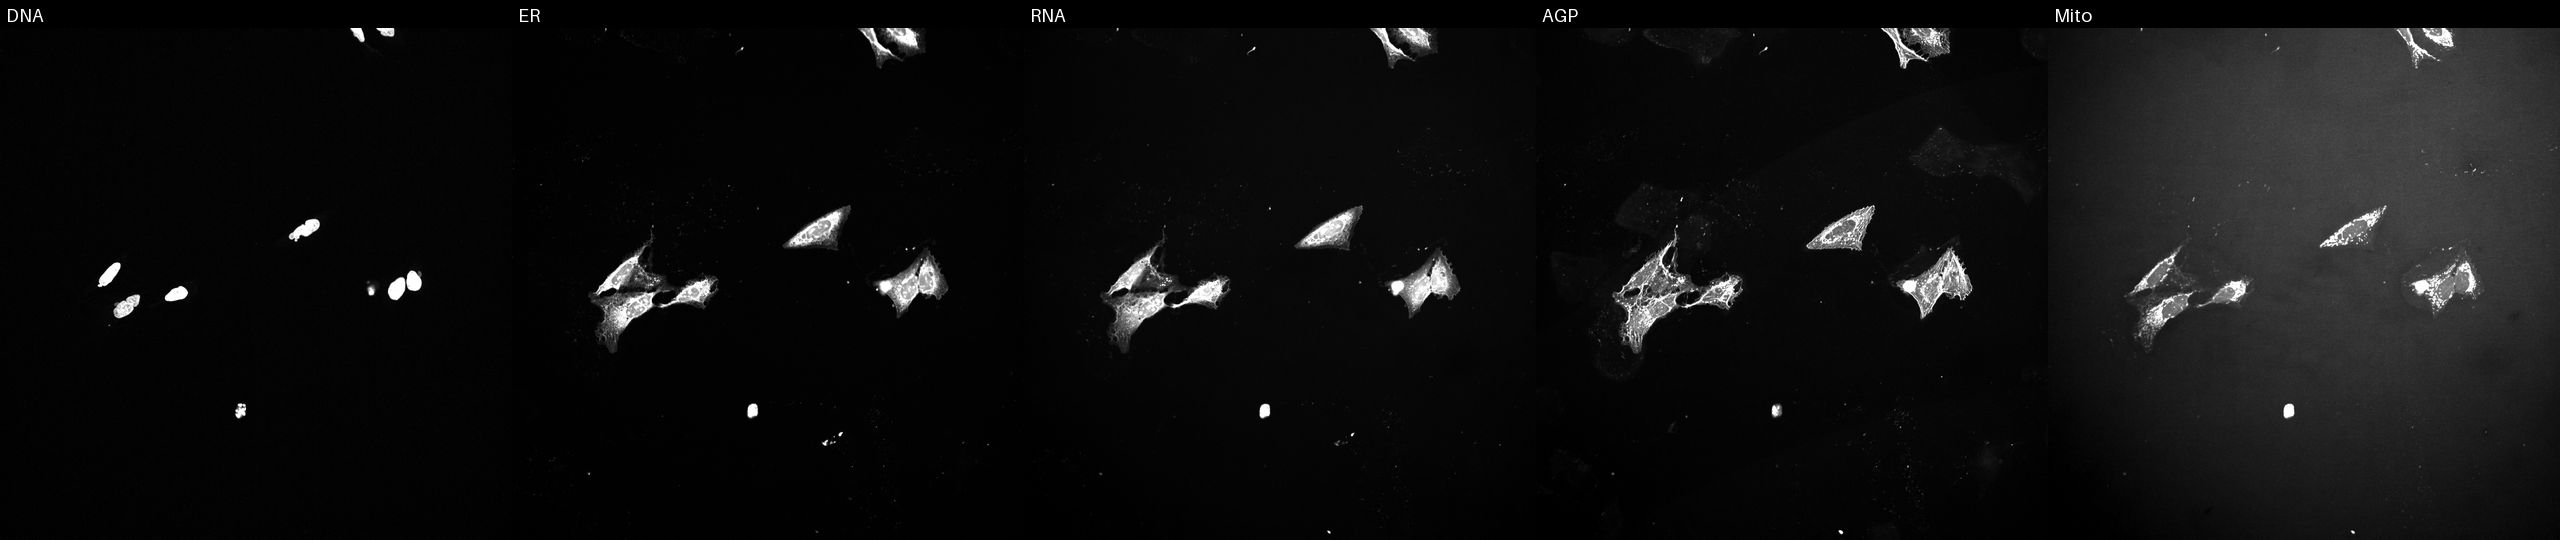
High-content fluorescence microscopy (Cell Painting). Cell line: U2OS. Perturbation: exposed to a small-molecule compound (InChIKey MJSHVHLADKXCML-UHFFFAOYSA-N). Channels (left→right): DNA (nuclei); ER (endoplasmic reticulum); RNA (nucleoli and cytoplasmic RNA); AGP (actin cytoskeleton, Golgi, and plasma membrane); Mito (mitochondria).